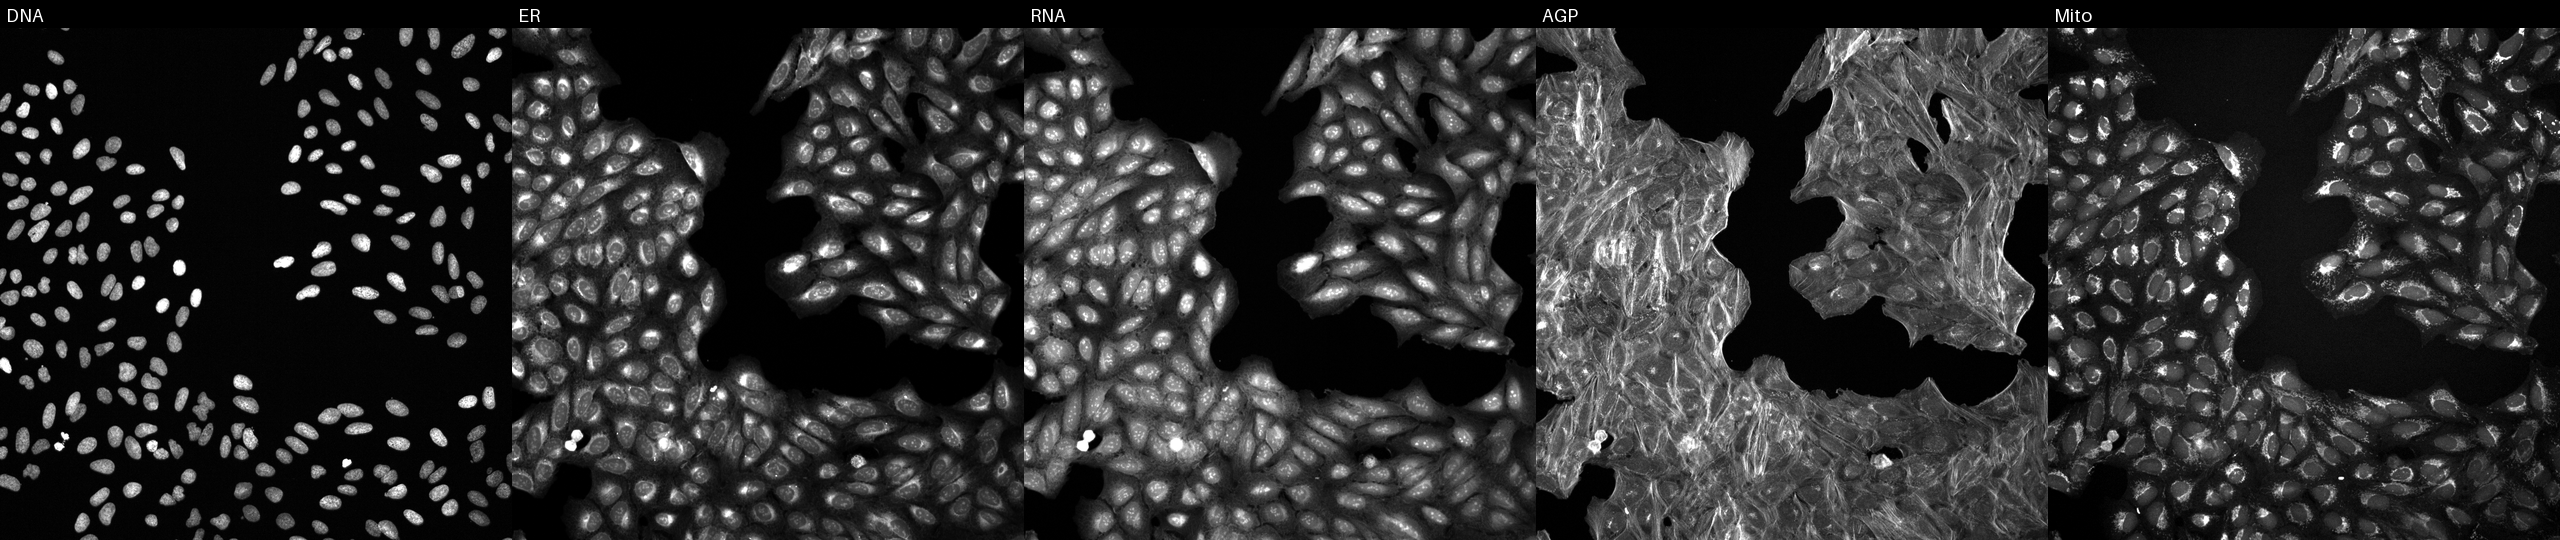
The five panels, left to right, show DNA (nuclei); ER (endoplasmic reticulum); RNA (nucleoli and cytoplasmic RNA); AGP (actin cytoskeleton, Golgi, and plasma membrane); Mito (mitochondria). U2OS osteosarcoma cells exposed to a small-molecule compound. Cell Painting assay, JUMP-CP dataset.